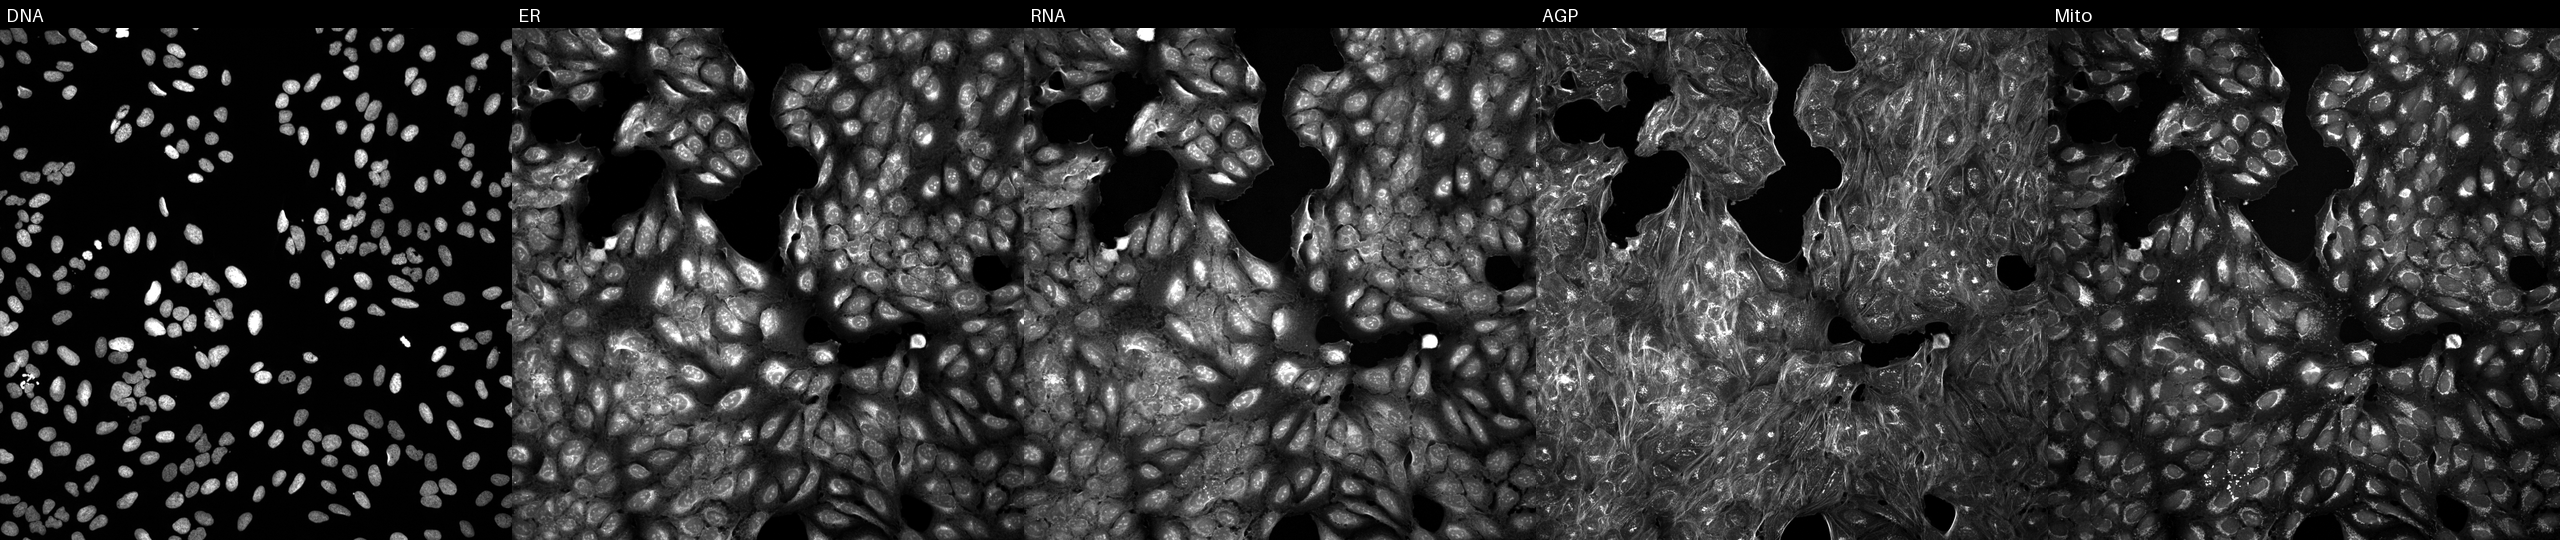
Five-channel Cell Painting image of U2OS cells treated with a small-molecule compound (InChIKey JBIMVDZLSHOPLA-UHFFFAOYSA-N) (JUMP id JCP2022_038675). From left to right: DNA, ER, RNA, AGP, and Mito. Source 5, plate ACPJUM051, well I22.